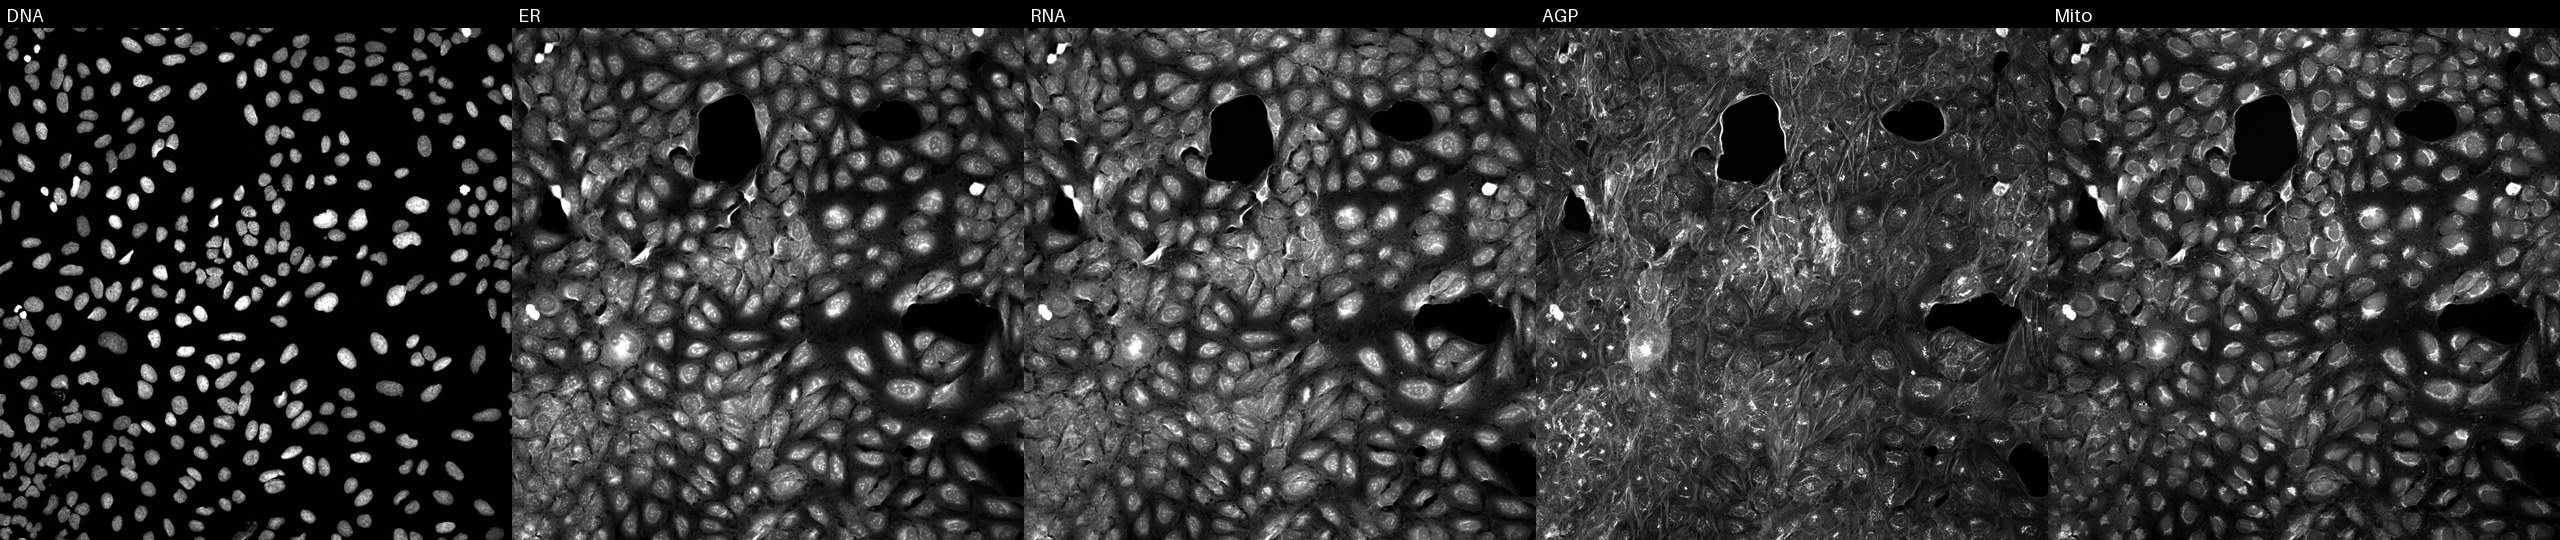
High-content fluorescence microscopy (Cell Painting). Cell line: U2OS. Perturbation: perturbed with a small-molecule compound (InChIKey ZHDLOAOTGLNTIO-UHFFFAOYSA-N). Channels (left→right): DNA (nuclei); ER (endoplasmic reticulum); RNA (nucleoli and cytoplasmic RNA); AGP (actin cytoskeleton, Golgi, and plasma membrane); Mito (mitochondria).